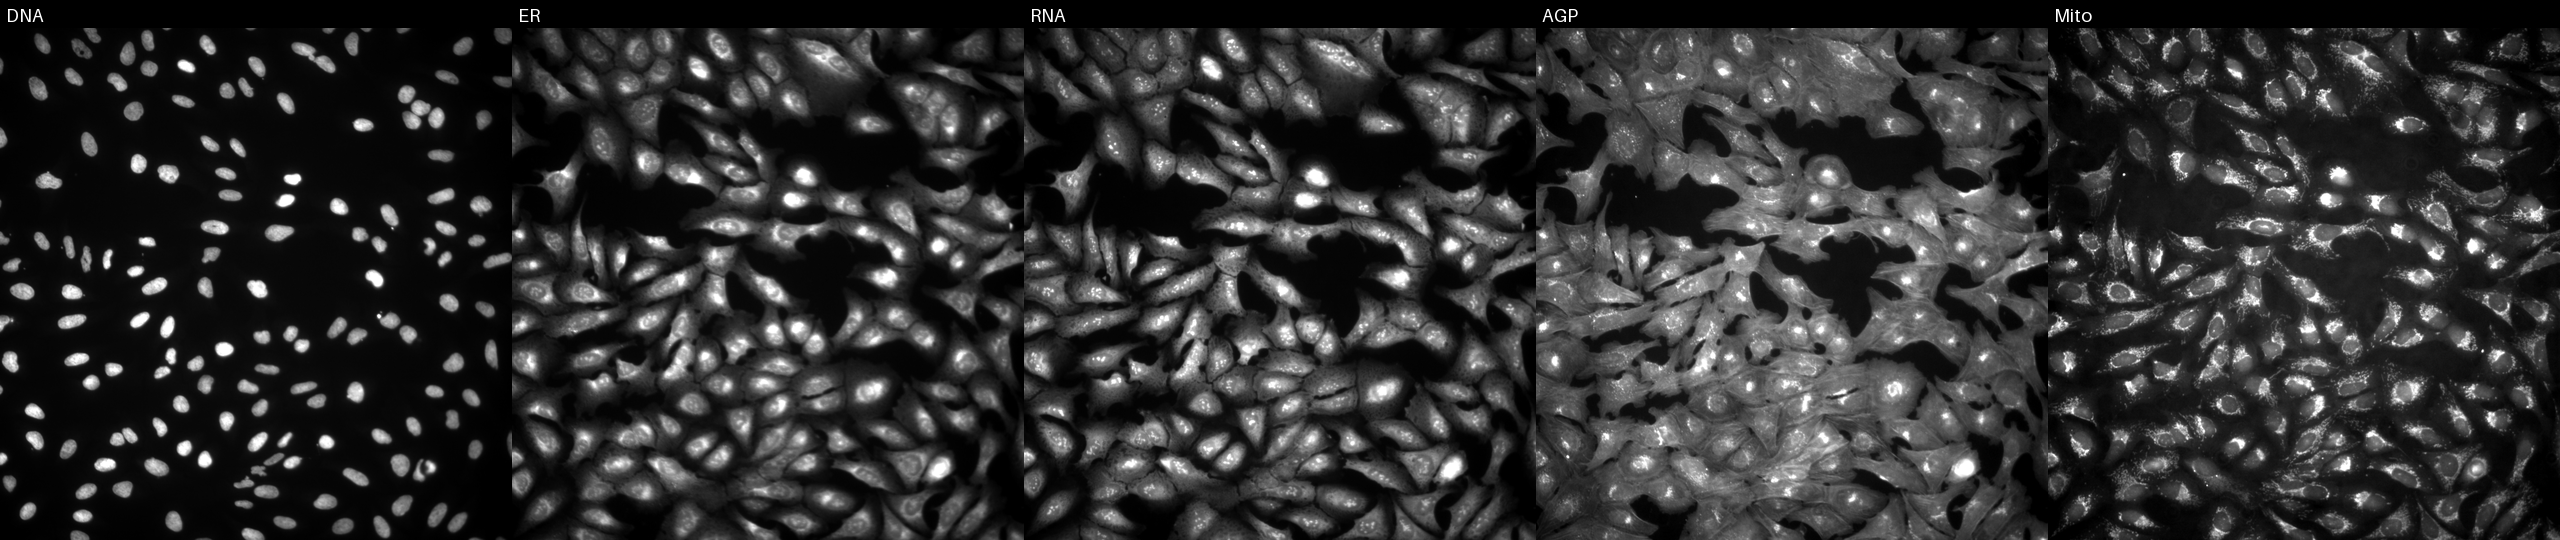
This image strip shows the five Cell Painting channels for a single field of U2OS cells overexpressing NHLRC2 via ORF transduction. Panels show, left to right, DNA, ER, RNA, AGP, and Mito.